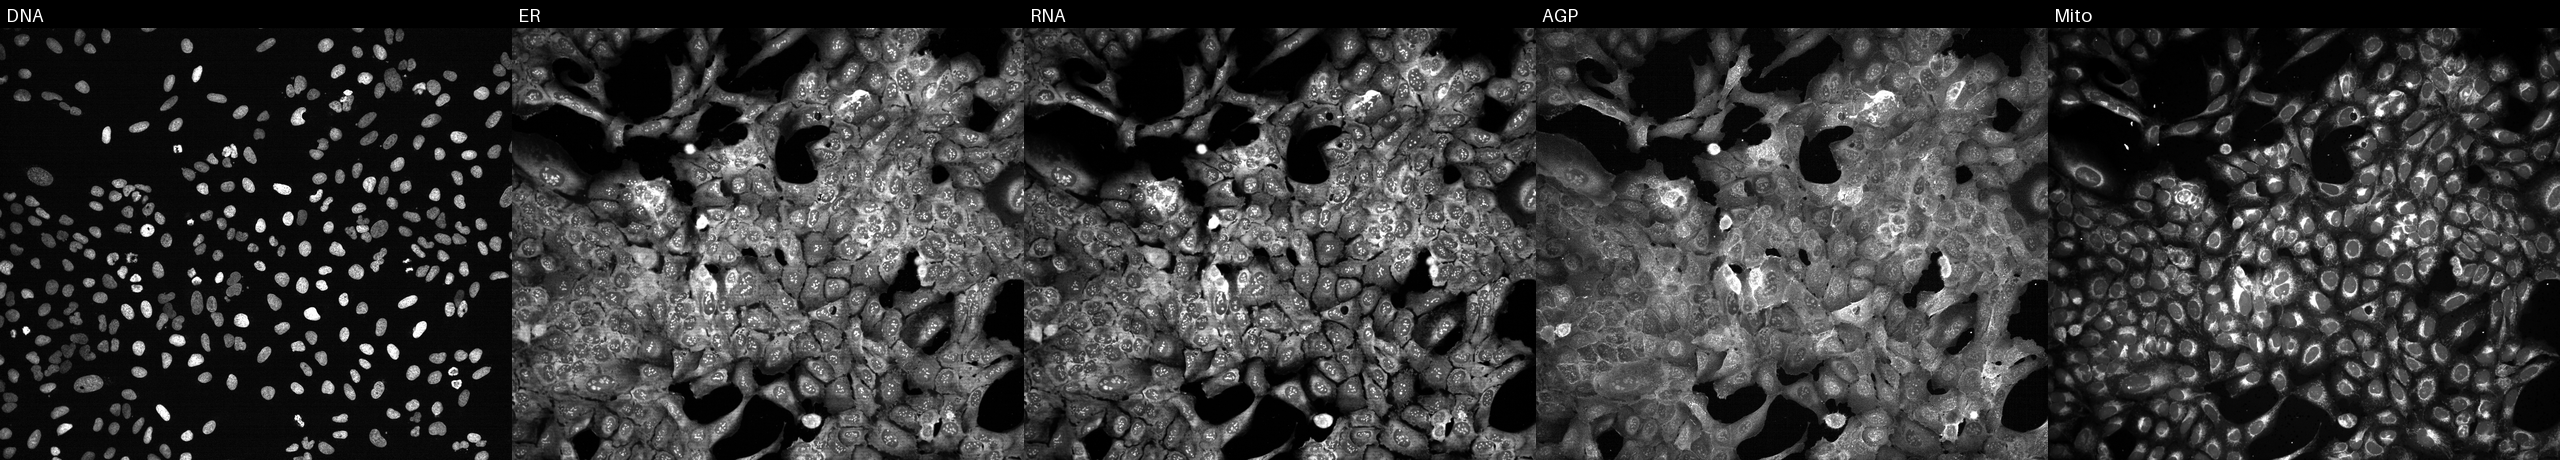
High-content fluorescence microscopy (Cell Painting). Cell line: U2OS. Perturbation: with ARSA knocked out by CRISPR (JUMP id JCP2022_800598). Panels show, left to right, Hoechst 33342, concanavalin A, SYTO 14, phalloidin and WGA, MitoTracker.